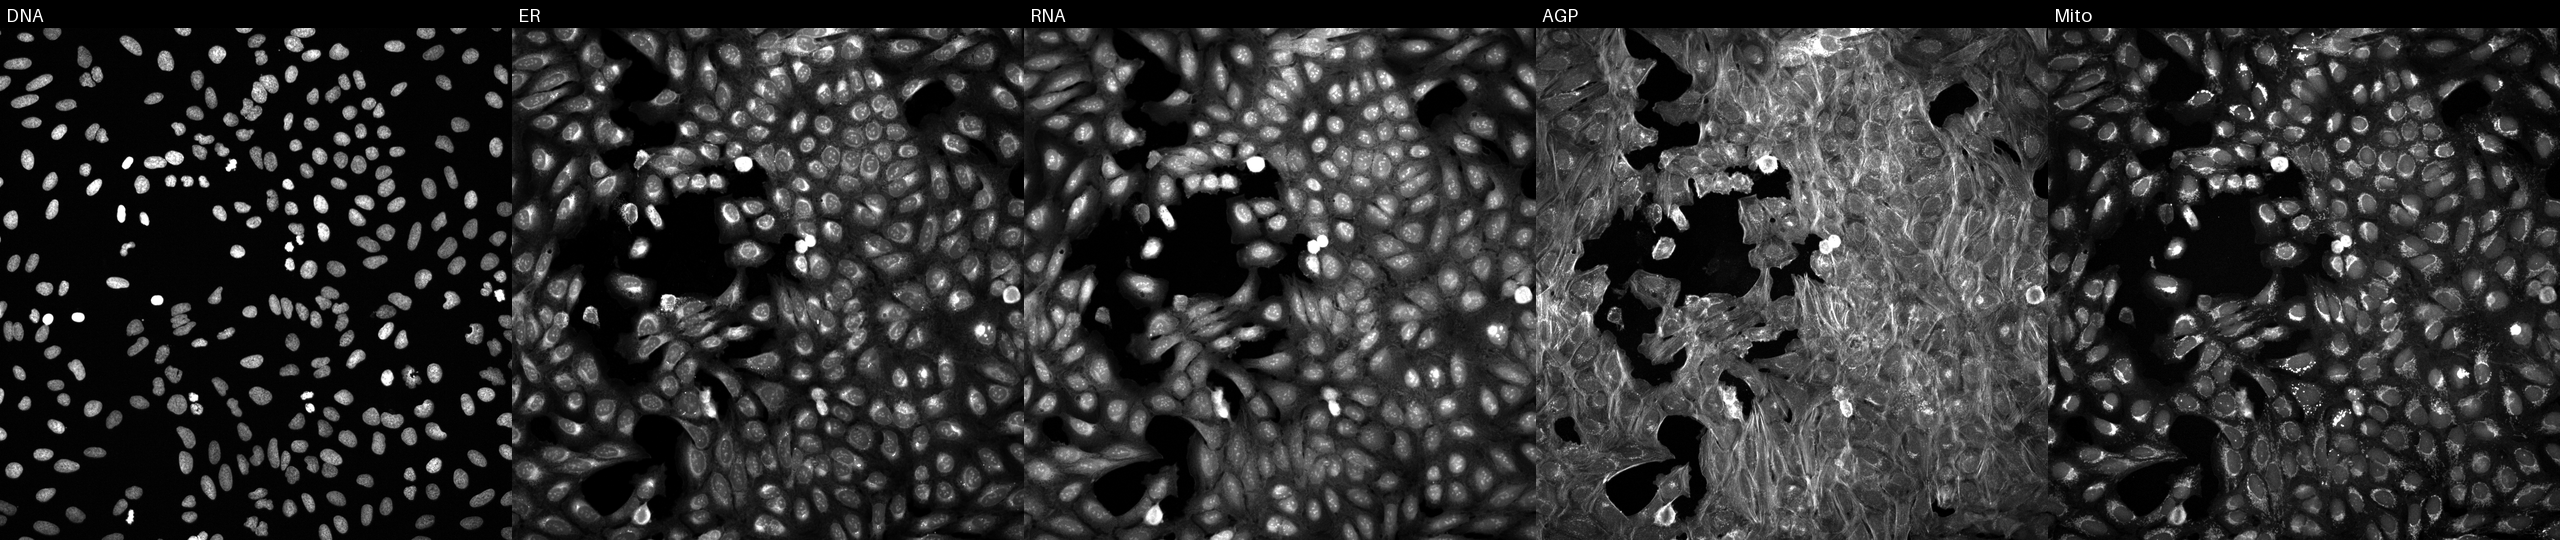
High-content fluorescence microscopy (Cell Painting). Cell line: U2OS. Perturbation: exposed to DMSO alone as a negative control (JUMP id JCP2022_033924). From left to right: DNA, ER, RNA, AGP, and Mito.